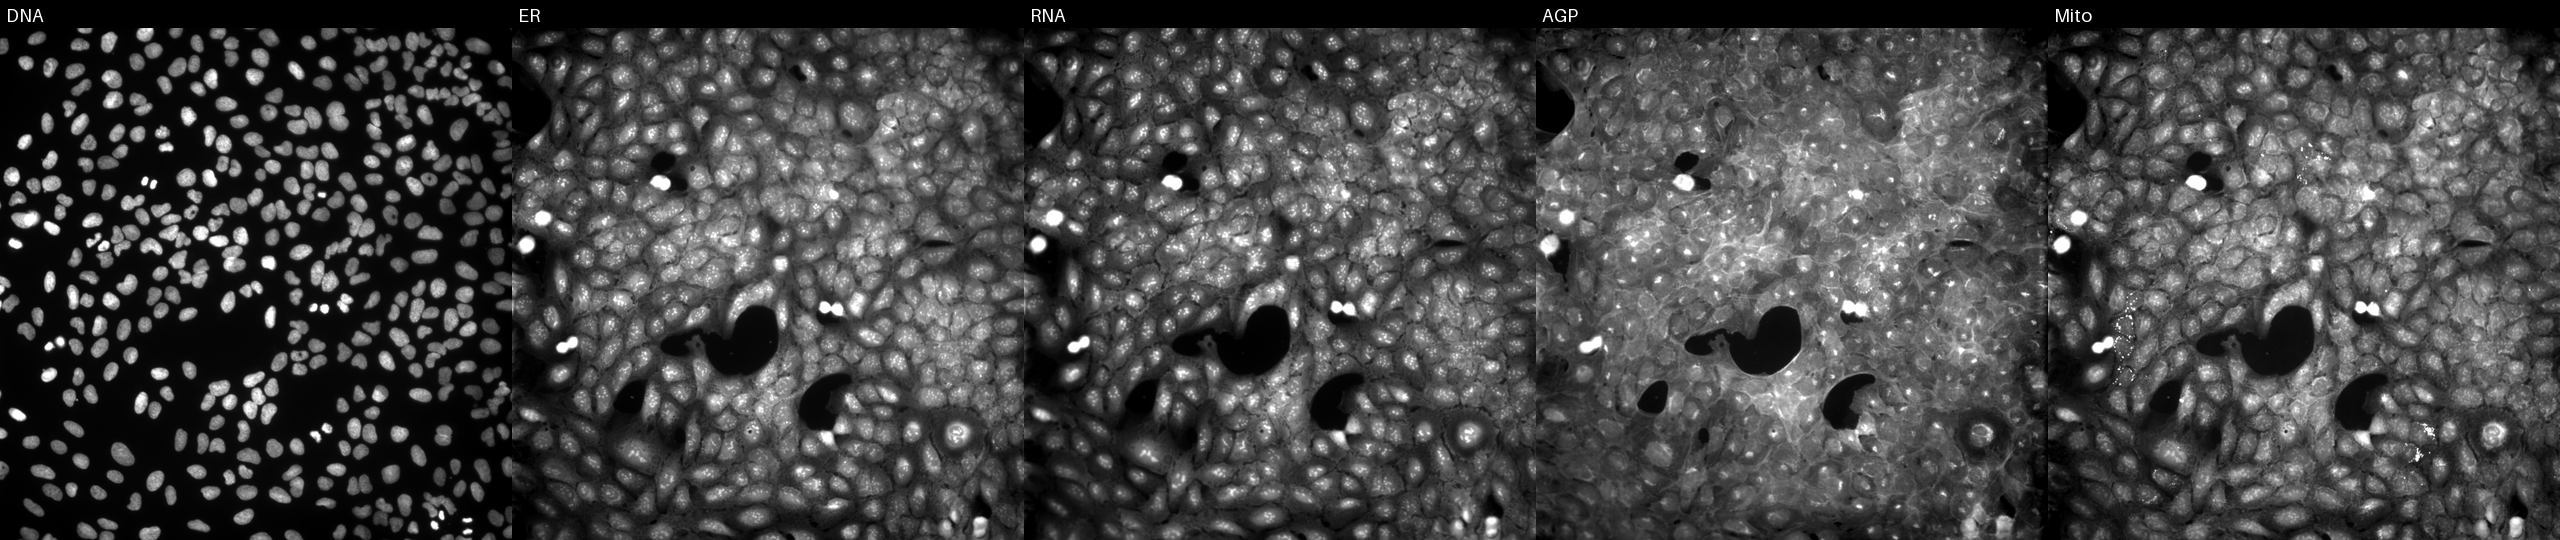
JUMP Cell Painting — COMPOUND plate. U2OS cells treated with a small-molecule compound (InChIKey LYIVLUSGSYMFIH-UHFFFAOYSA-N) (JUMP id JCP2022_052503). Panels show, left to right, DNA, ER, RNA, AGP, and Mito.